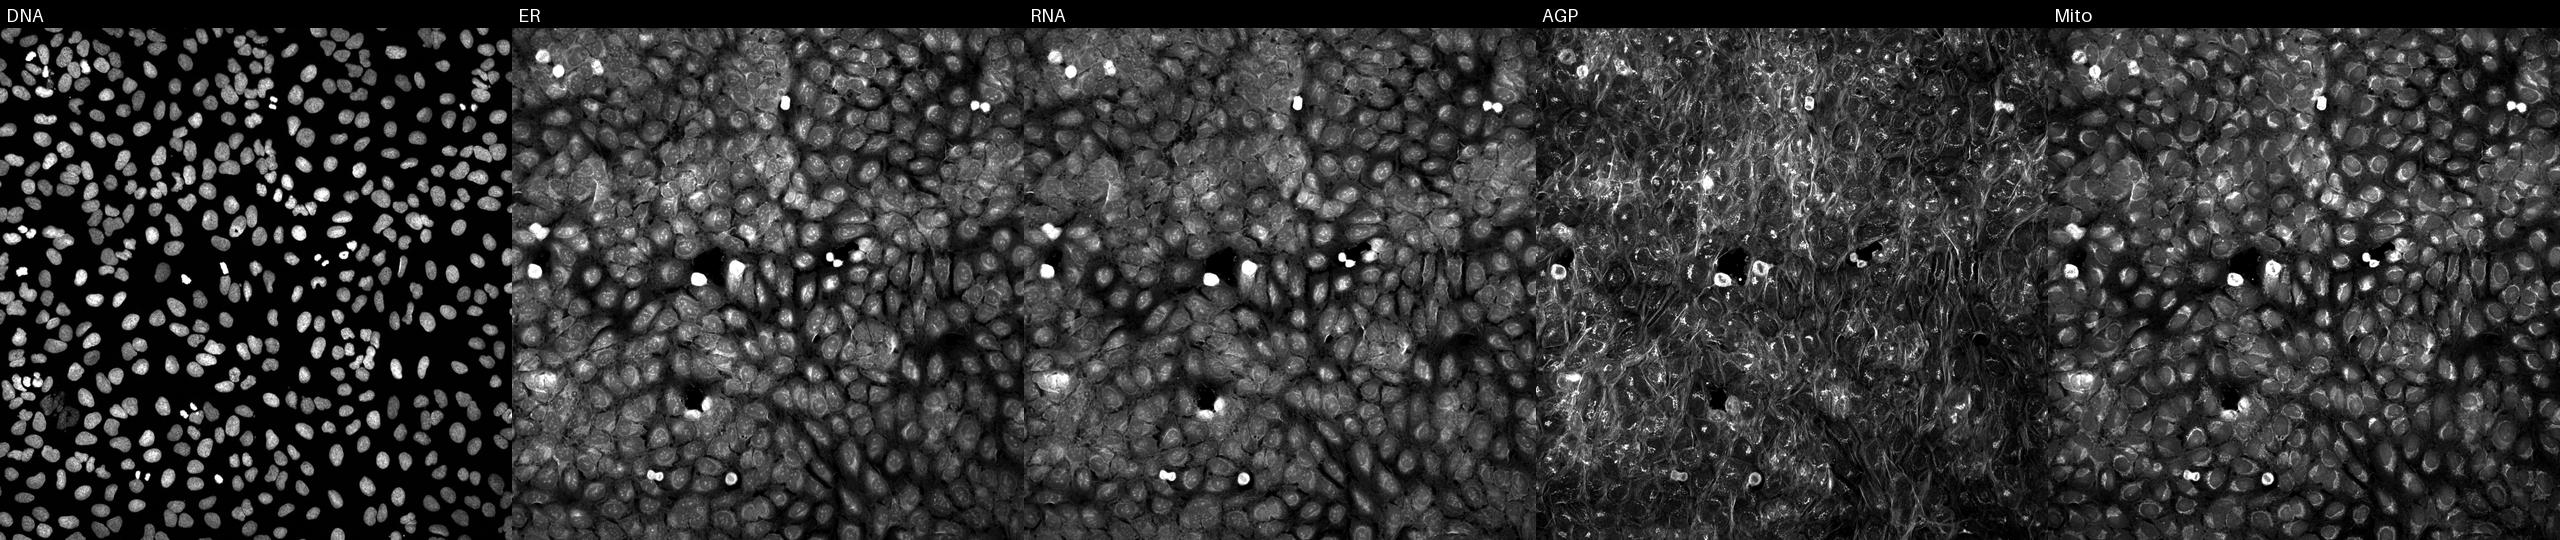
U2OS cells, Cell Painting assay, exposed to a small-molecule compound (InChIKey YPWHCSGIVGMFQU-UHFFFAOYSA-N) (JUMP id JCP2022_110032). The five panels, left to right, show Hoechst 33342, concanavalin A, SYTO 14, phalloidin and WGA, MitoTracker. Each panel is percentile-stretched 16-bit fluorescence.